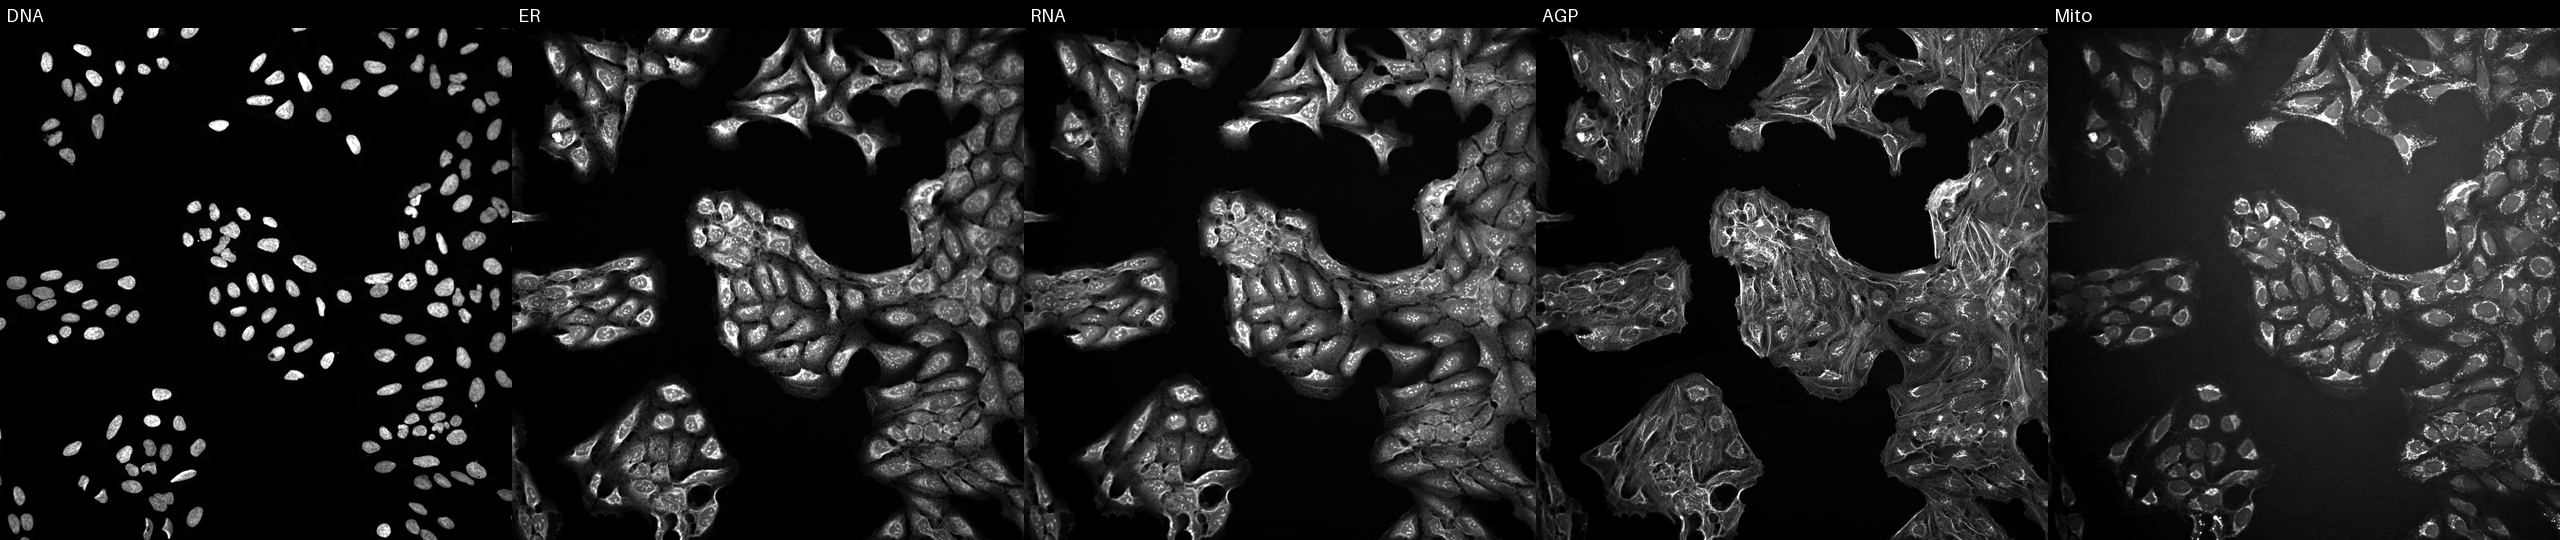
Channels (left→right): DNA, ER, RNA, AGP, and Mito. U2OS osteosarcoma cells exposed to a small-molecule compound (InChIKey FHYOTWAWZABCJU-UHFFFAOYSA-N) [SMILES: O=C(Nc1ccccc1C(F)(F)F)N1CCCC(Oc2ncccn2)C1]. Cell Painting assay, JUMP-CP dataset.